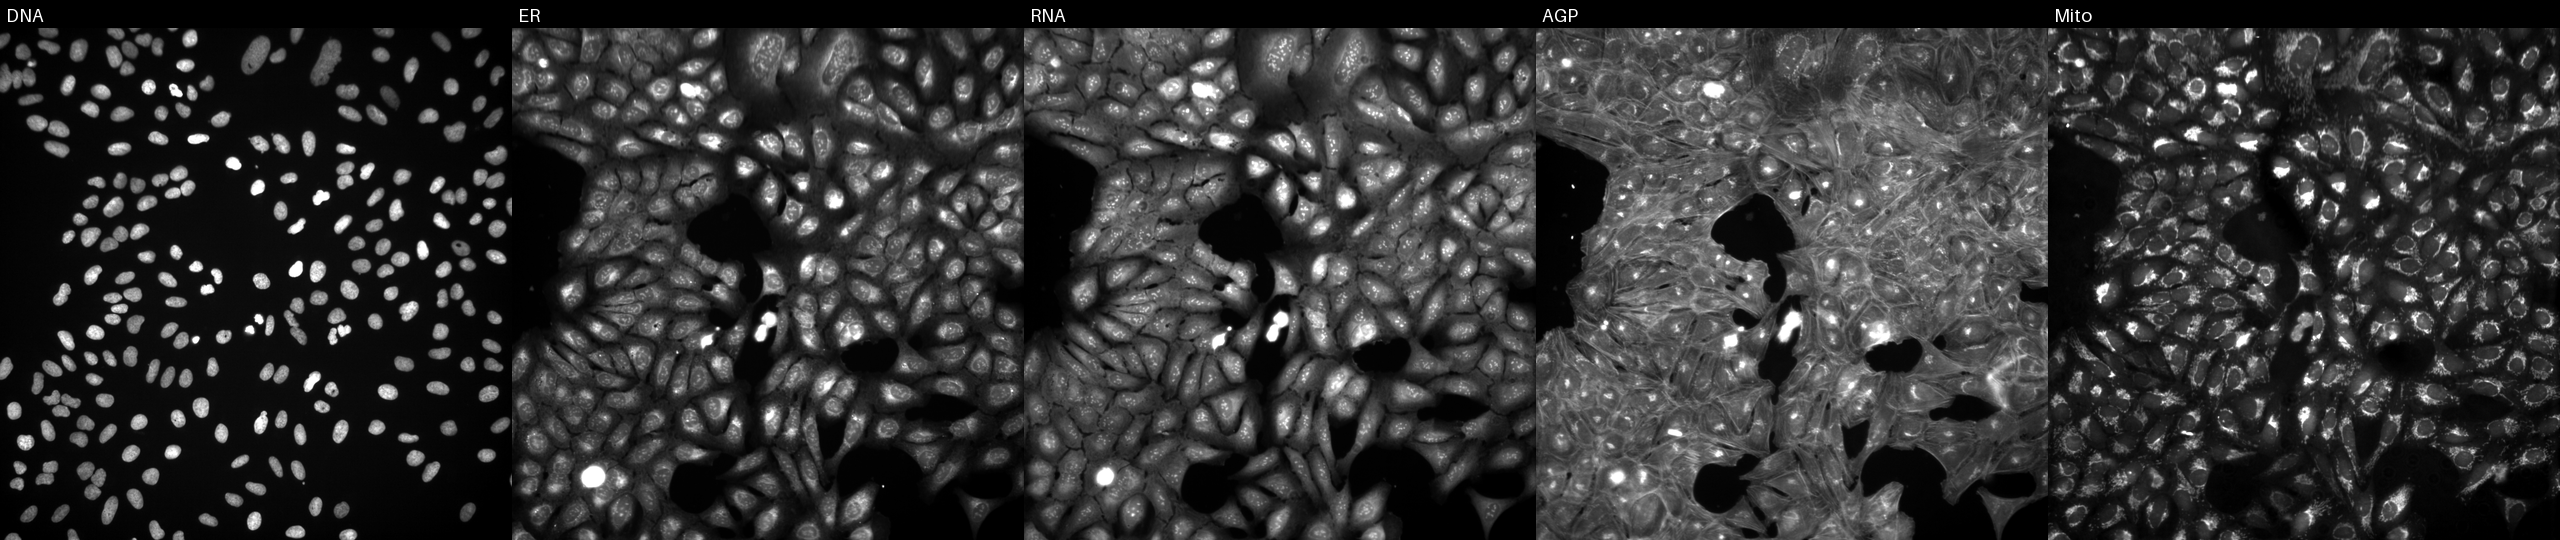
JUMP Cell Painting — TARGET2 plate. U2OS cells treated with a small-molecule compound (InChIKey HJYYPODYNSCCOU-UHFFFAOYSA-N) (JUMP id JCP2022_030713). The five panels, left to right, show Hoechst 33342, concanavalin A, SYTO 14, phalloidin and WGA, MitoTracker. Source 3, plate JCPQC053, well A22.